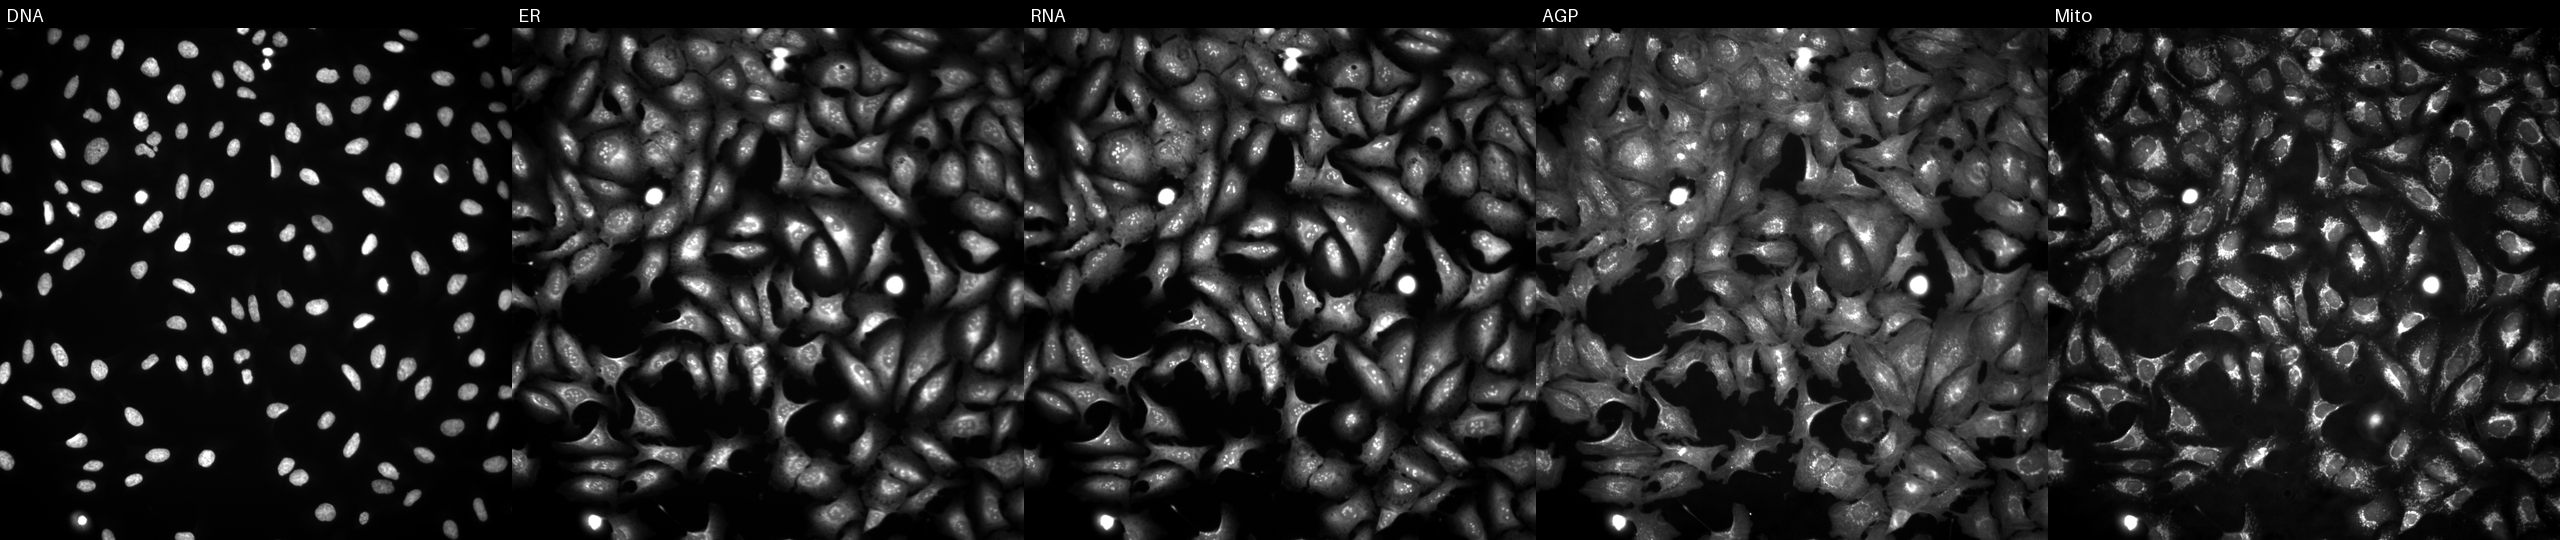
U2OS cells, Cell Painting assay, transduced with an ORF construct for CBR4 (JUMP id JCP2022_908623). From left to right: Hoechst 33342, concanavalin A, SYTO 14, phalloidin and WGA, MitoTracker. Each panel is percentile-stretched 16-bit fluorescence. Source 4, plate BR00124787, well J22.